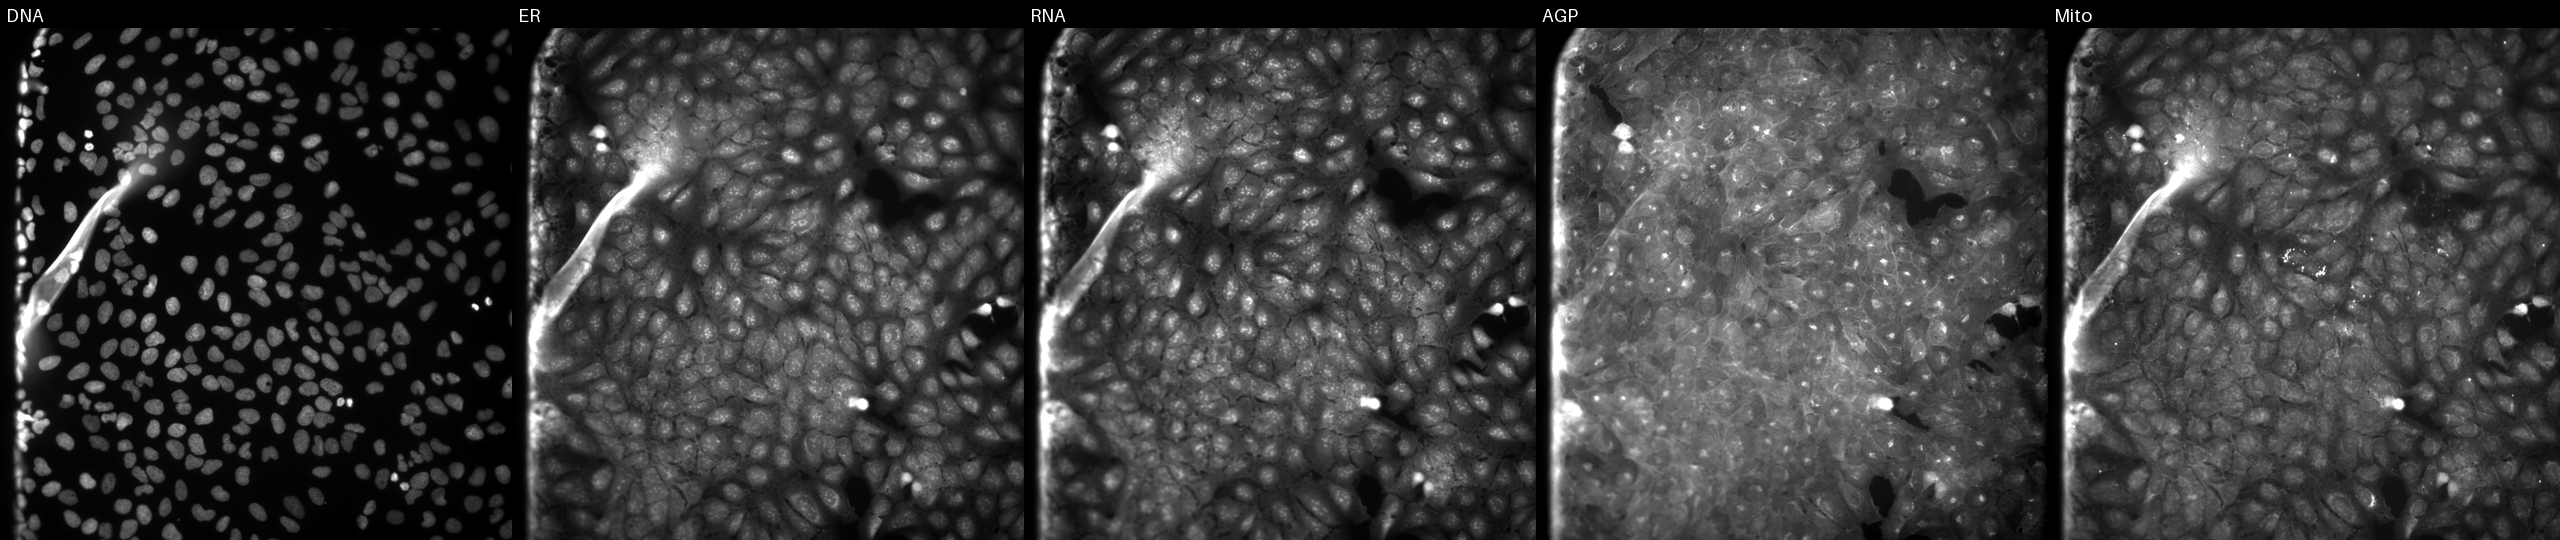
U2OS cells, Cell Painting assay, exposed to a small-molecule compound (InChIKey HKWLTKVQSQHYHO-UHFFFAOYSA-N) (JUMP id JCP2022_030877). The five panels, left to right, show DNA, ER, RNA, AGP, and Mito. Each panel is percentile-stretched 16-bit fluorescence.